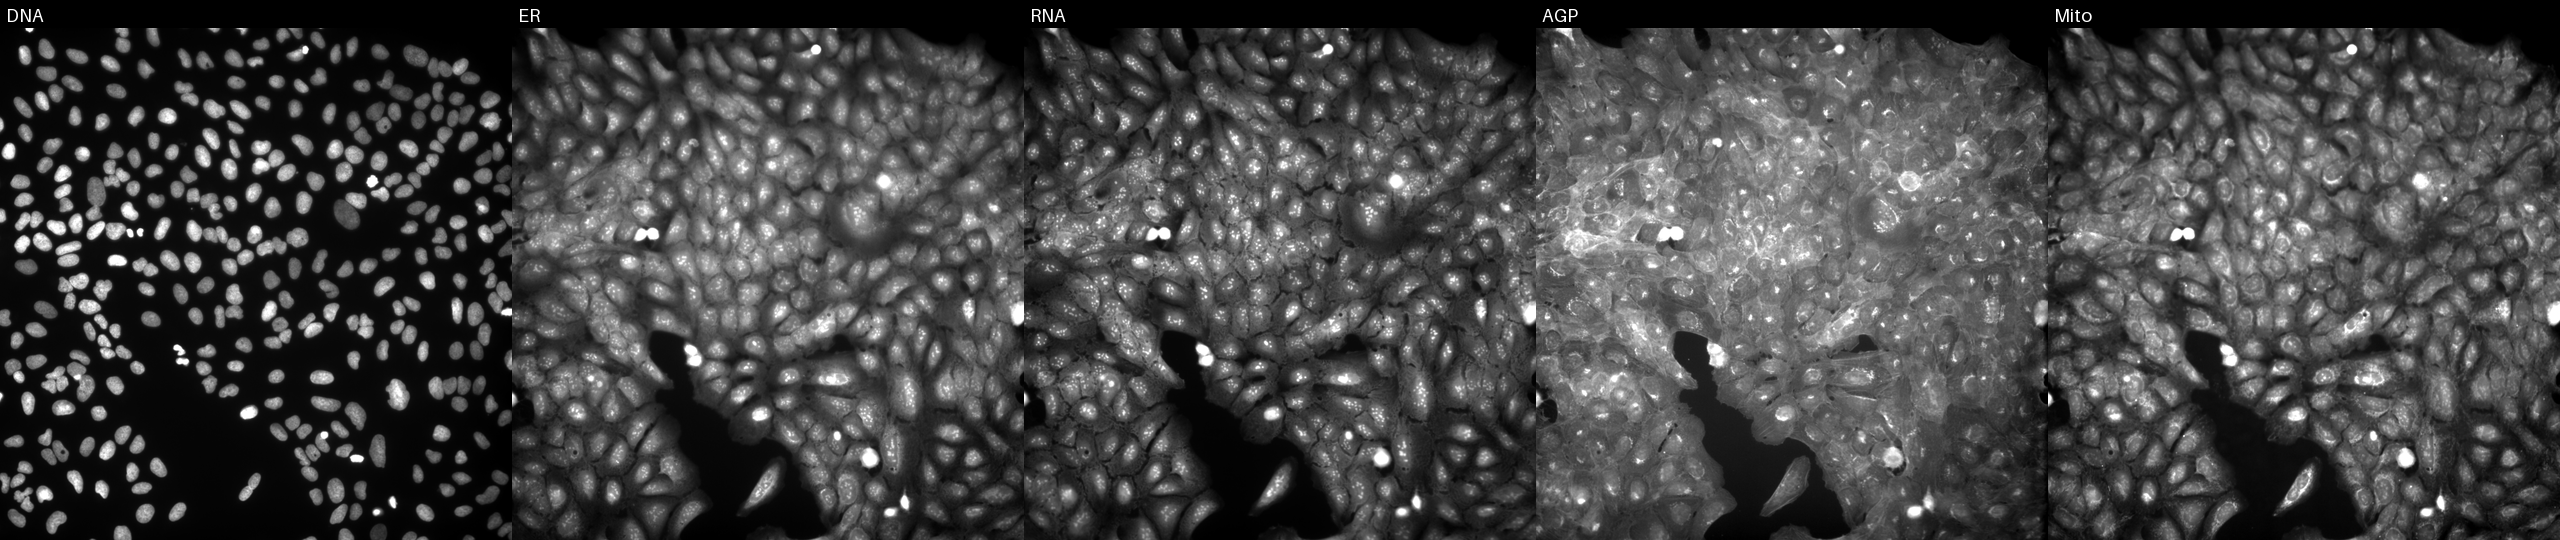
JUMP Cell Painting — COMPOUND plate. U2OS cells treated with TC-S-7004 (positive-control compound). Panels show, left to right, Hoechst 33342, concanavalin A, SYTO 14, phalloidin and WGA, MitoTracker.